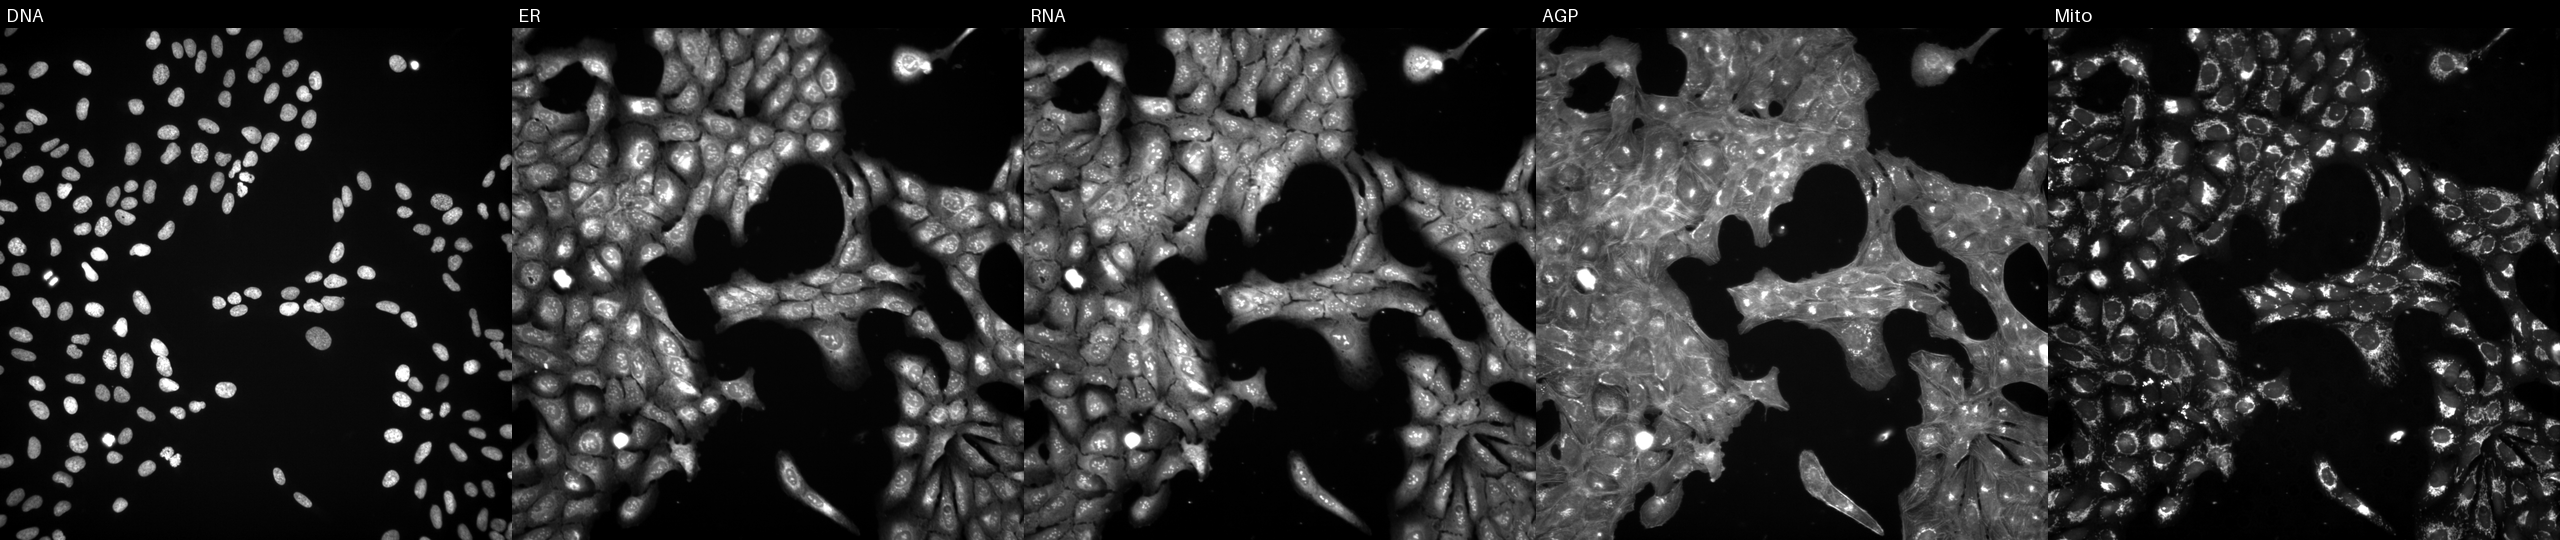
High-content fluorescence microscopy (Cell Painting). Cell line: U2OS. Perturbation: exposed to a small-molecule compound (InChIKey YZPXRPPSSRPSRT-UHFFFAOYSA-N). Channels (left→right): DNA, ER, RNA, AGP, and Mito. Source 3, plate BR5867a3, well I11.